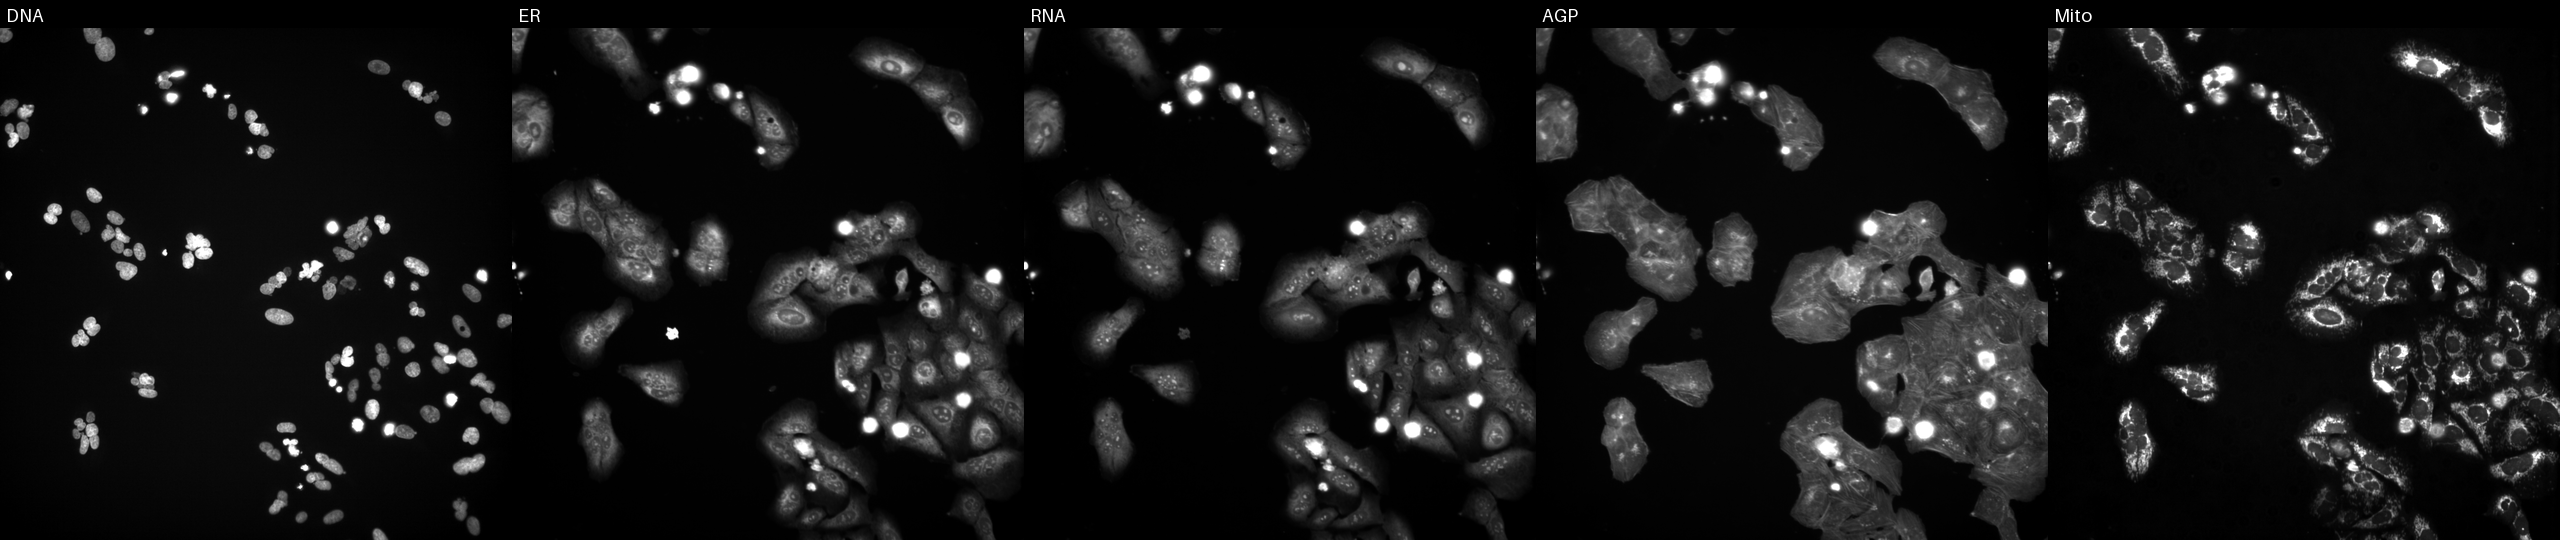
U2OS cells, Cell Painting assay, exposed to a small-molecule compound (InChIKey RAOCRURYZCVHMG-UHFFFAOYSA-N) (JUMP id JCP2022_077096). Channels (left→right): DNA (nuclei); ER (endoplasmic reticulum); RNA (nucleoli and cytoplasmic RNA); AGP (actin cytoskeleton, Golgi, and plasma membrane); Mito (mitochondria). Each panel is percentile-stretched 16-bit fluorescence. Source 3, plate JCPQC051, well F11.